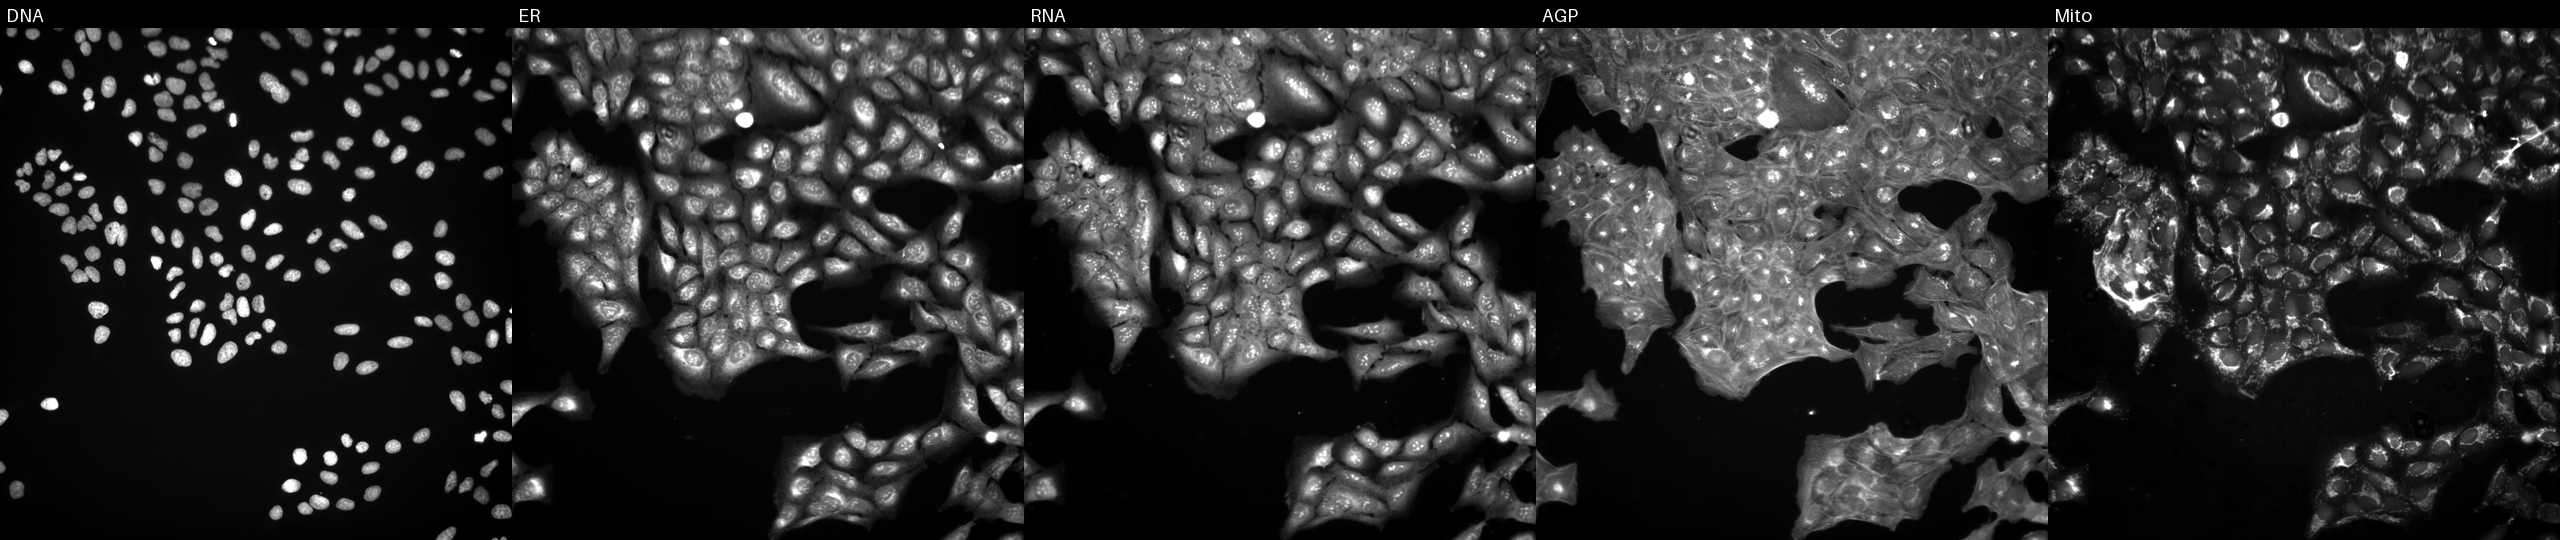
U2OS cells, Cell Painting assay, perturbed with a small-molecule compound (InChIKey VKIFPZOLGNWLBA-UHFFFAOYSA-N). Panels show, left to right, DNA (nuclei); ER (endoplasmic reticulum); RNA (nucleoli and cytoplasmic RNA); AGP (actin cytoskeleton, Golgi, and plasma membrane); Mito (mitochondria). Each panel is percentile-stretched 16-bit fluorescence.